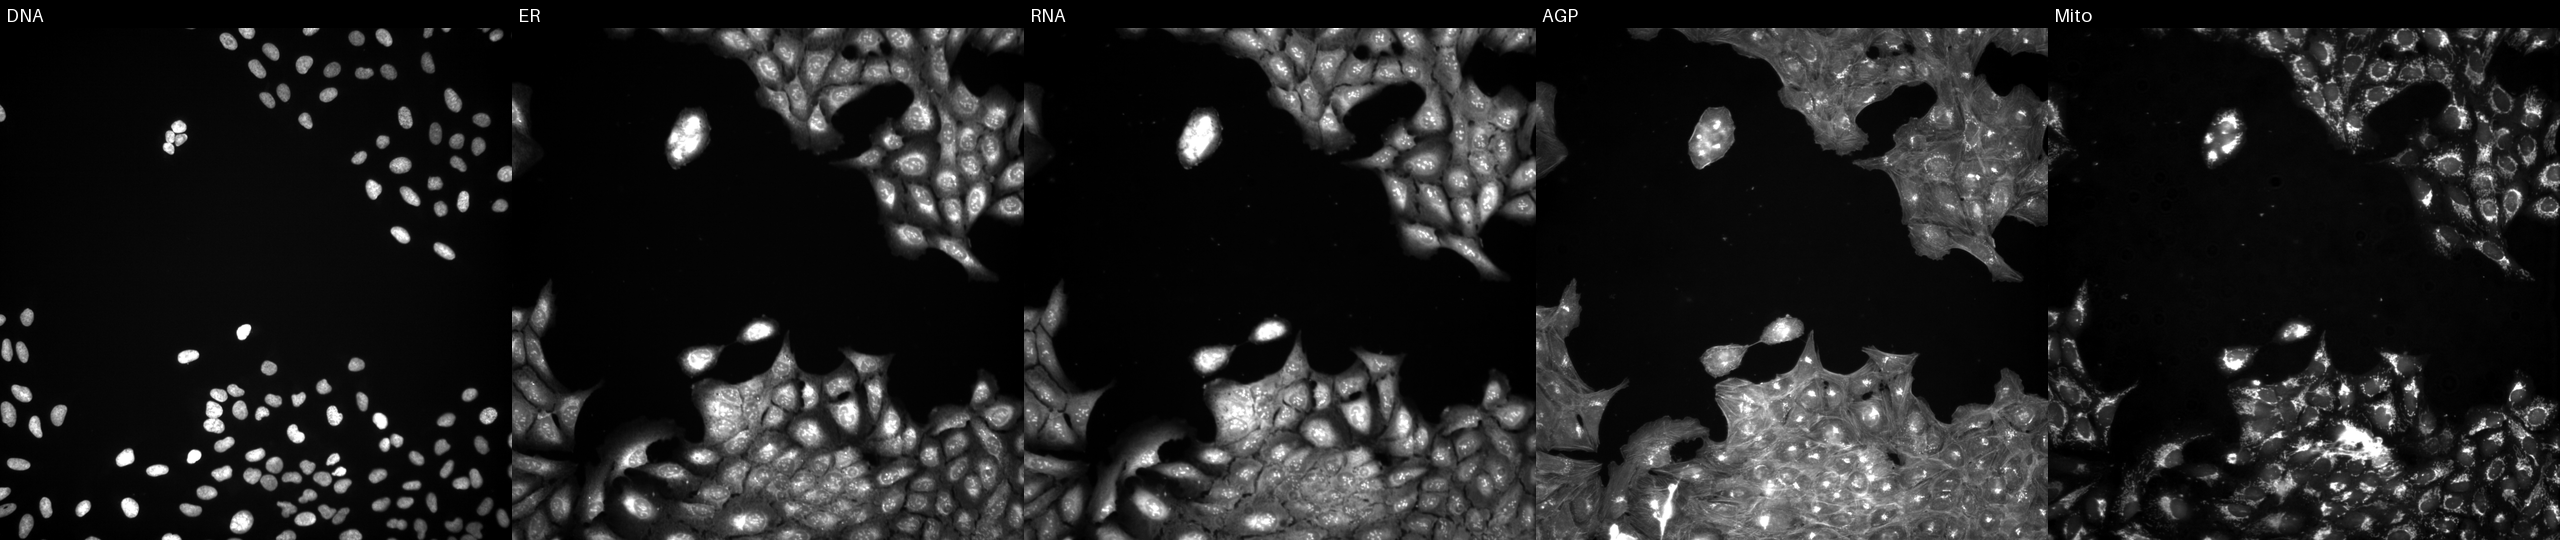
U2OS cells, Cell Painting assay, untreated (empty-well control). Panels show, left to right, Hoechst 33342, concanavalin A, SYTO 14, phalloidin and WGA, MitoTracker. Each panel is percentile-stretched 16-bit fluorescence.